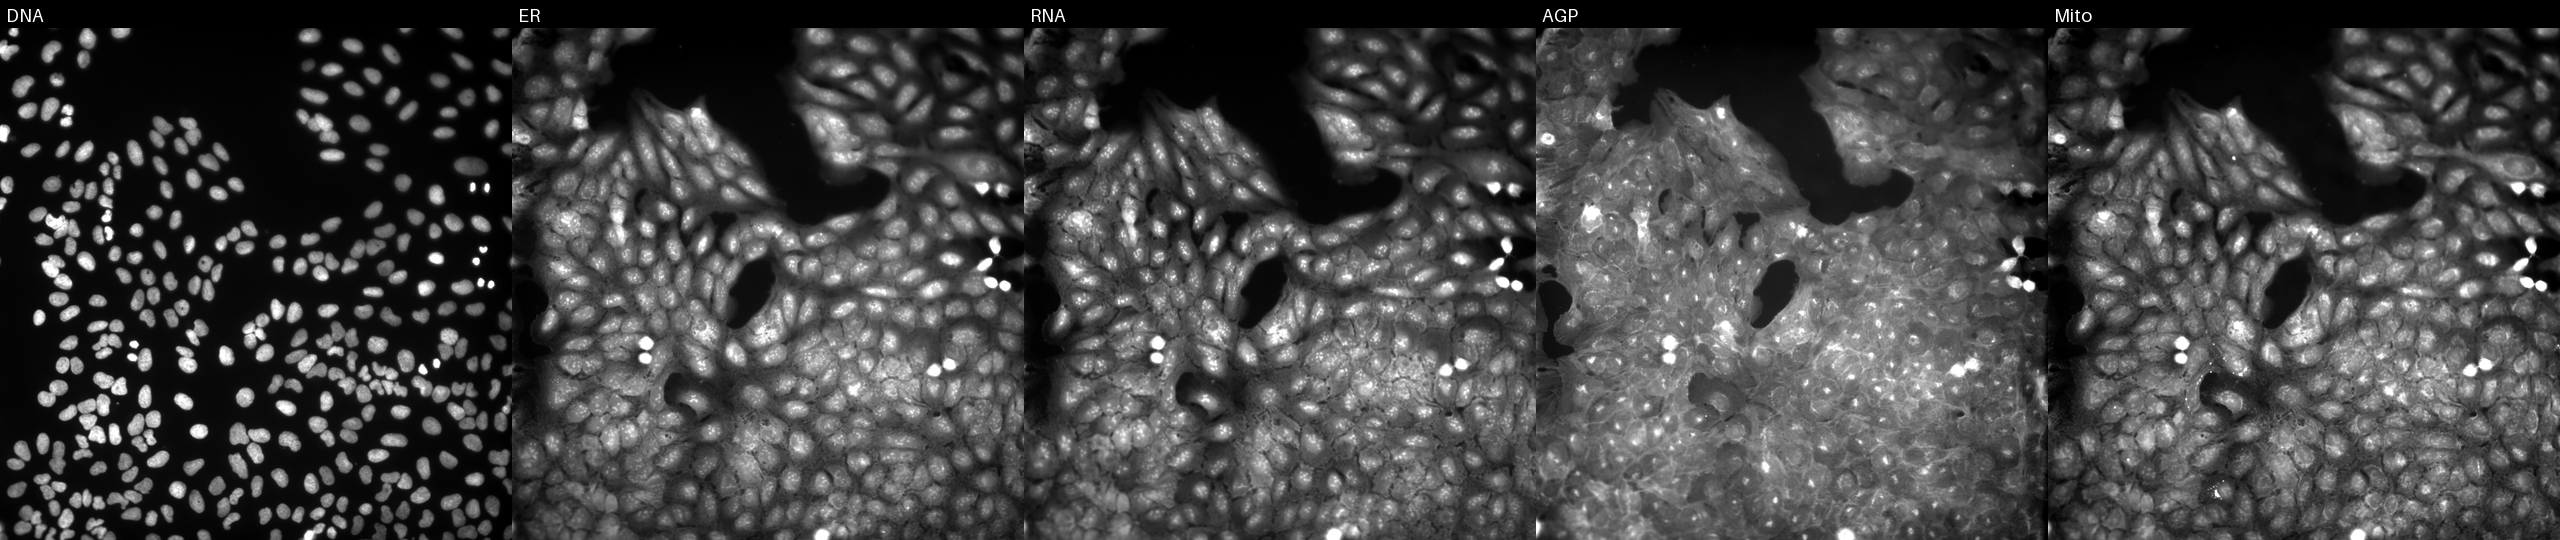
JUMP Cell Painting — COMPOUND plate. U2OS cells perturbed with a small-molecule compound (InChIKey FSTWYAXJPYDRBV-UHFFFAOYSA-N). The five panels, left to right, show DNA, ER, RNA, AGP, and Mito.